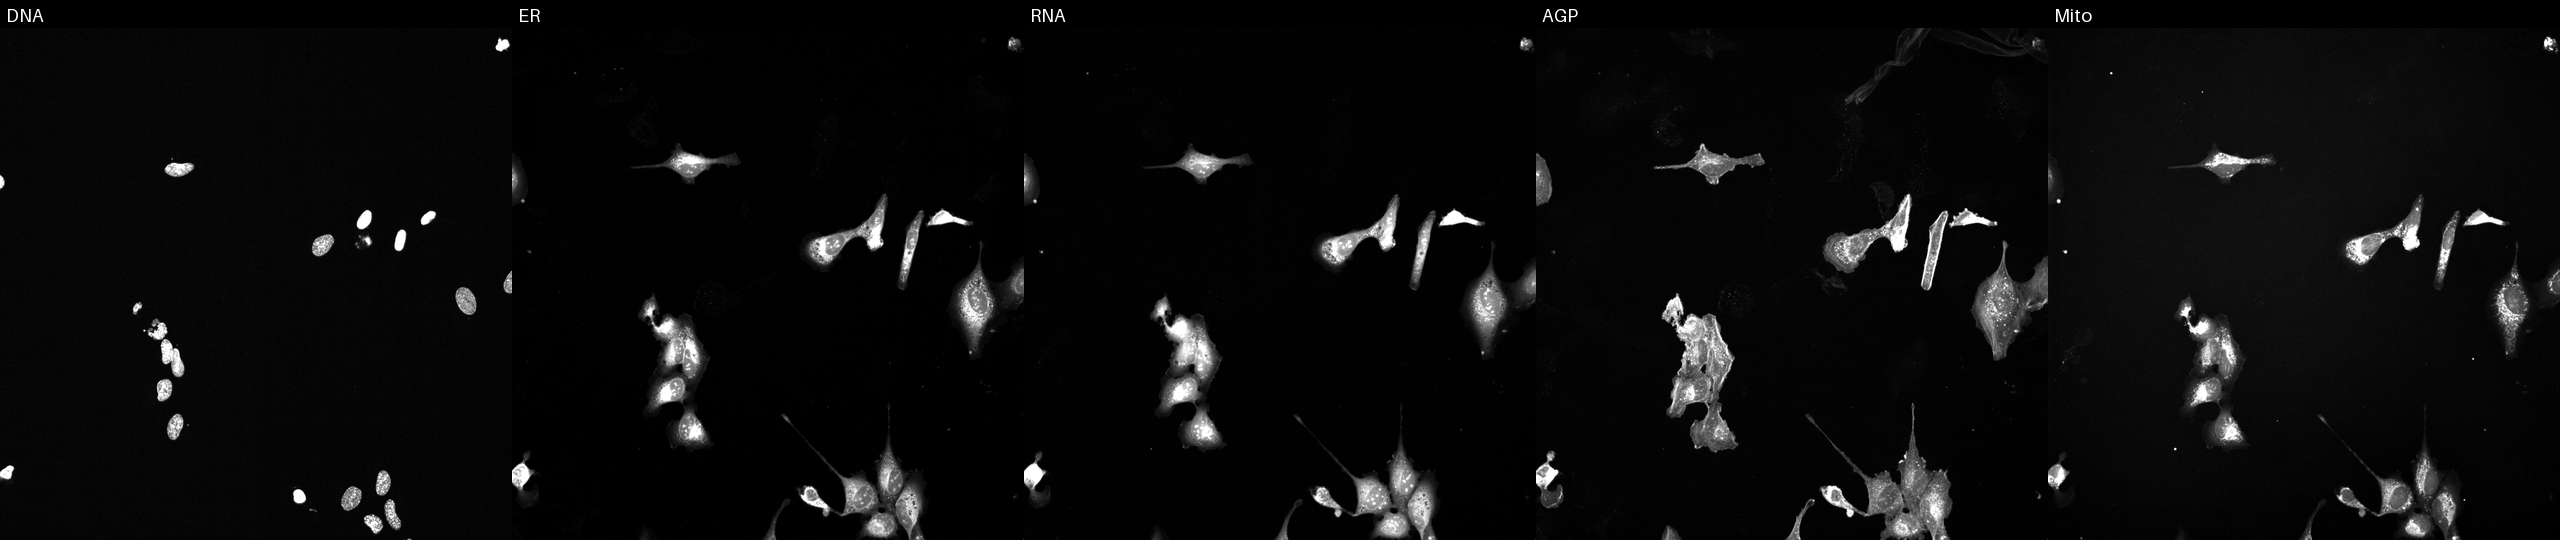
High-content fluorescence microscopy (Cell Painting). Cell line: U2OS. Perturbation: exposed to a small-molecule compound (InChIKey XQVVPGYIWAGRNI-UHFFFAOYSA-N) [SMILES: CCC1C(=O)N(C)c2c[nH]c(=Nc3ccc(C(=O)NC4CCN(C)CC4)cc3OC)nc2N1C1CCCC1] (JUMP id JCP2022_105442). Panels show, left to right, DNA, ER, RNA, AGP, and Mito. Source 6, plate 110000293093, well D07.